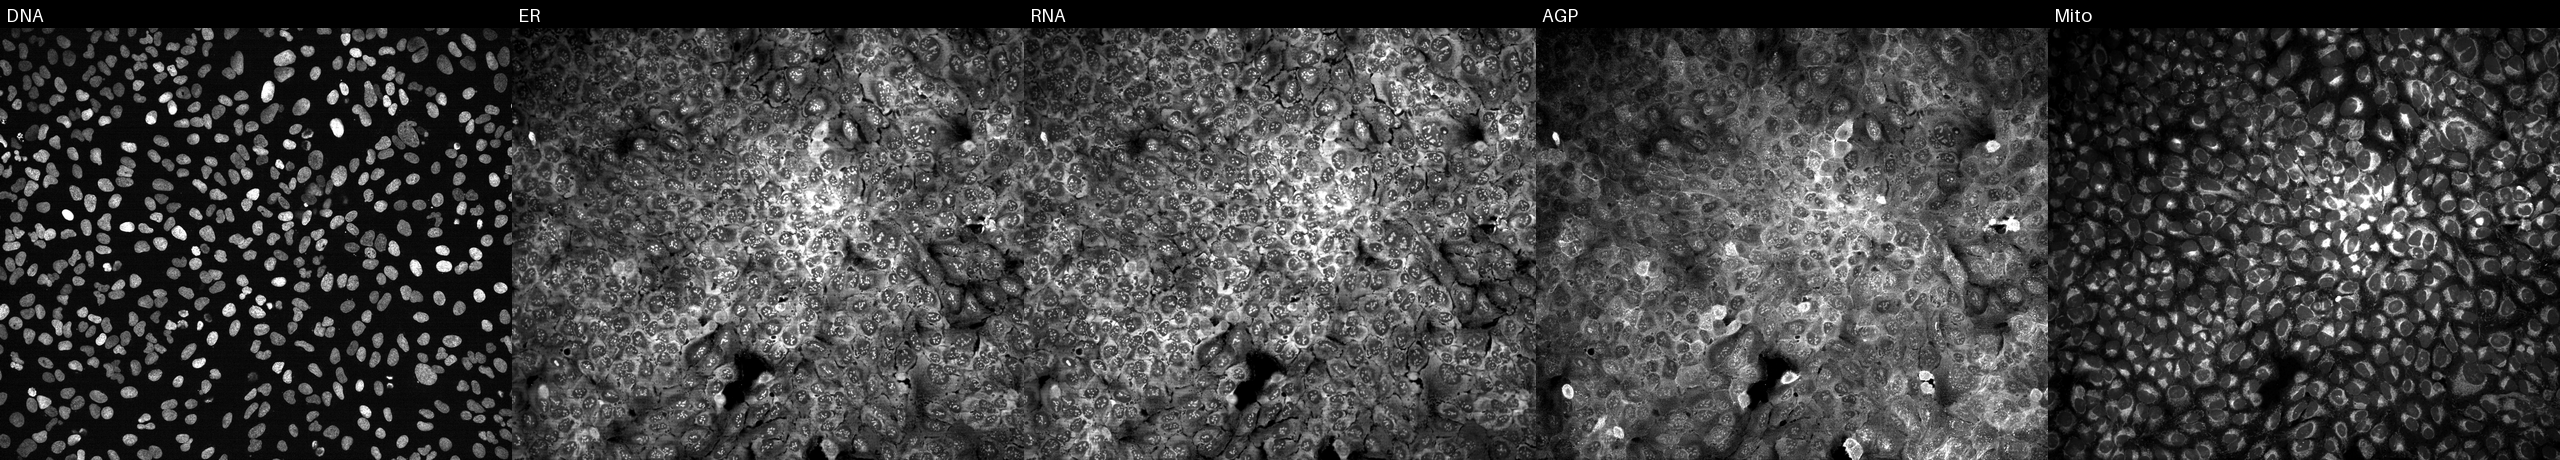
Channels (left→right): DNA, ER, RNA, AGP, and Mito. U2OS osteosarcoma cells following CRISPR knockout of SERPINA6 (JUMP id JCP2022_806274). Cell Painting assay, JUMP-CP dataset. Source 13, plate CP-CC9-R4-03, well O22.